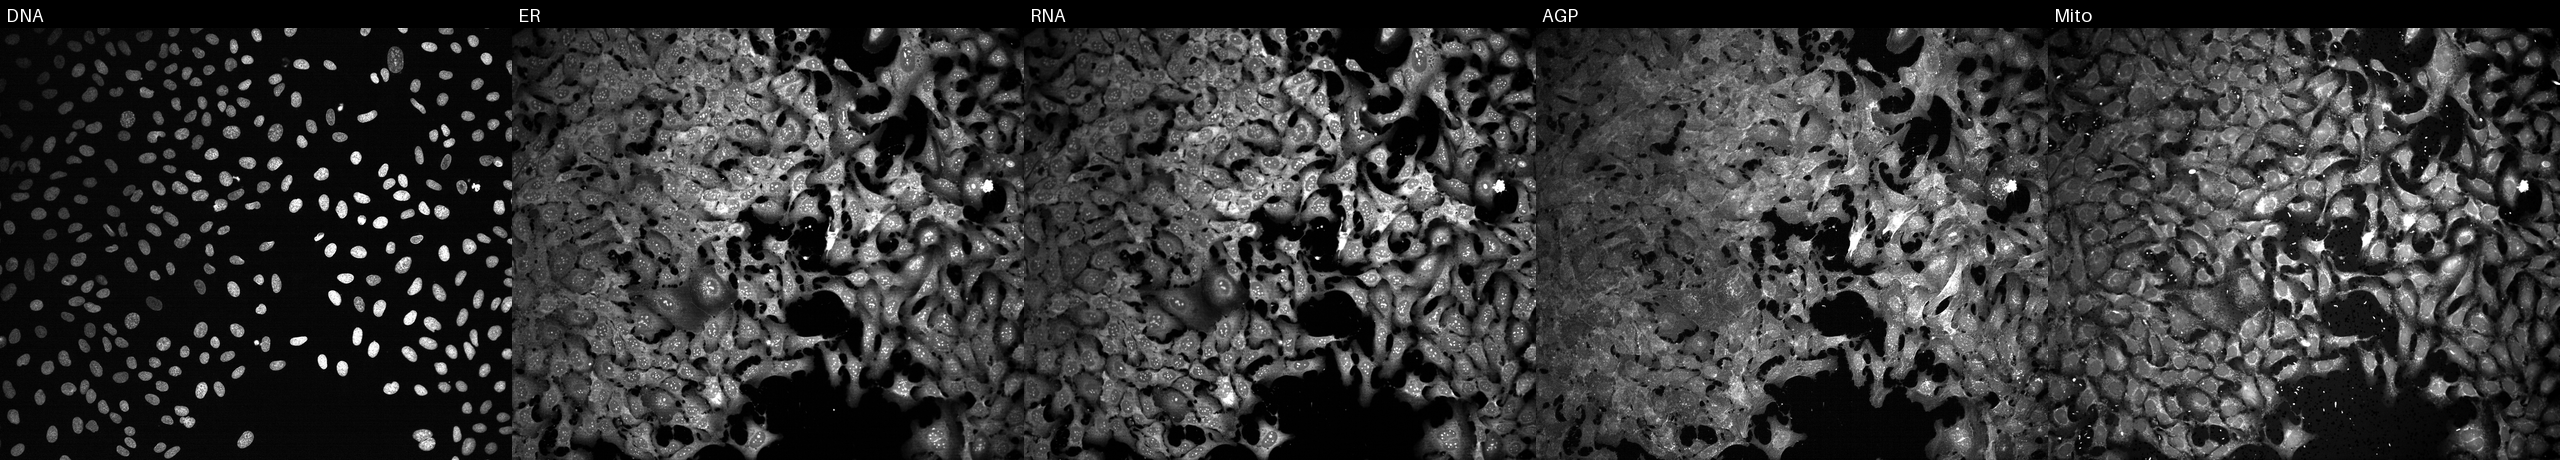
Five-channel Cell Painting image of U2OS cells exposed to the positive-control compound FK-866. Panels show, left to right, DNA (nuclei); ER (endoplasmic reticulum); RNA (nucleoli and cytoplasmic RNA); AGP (actin cytoskeleton, Golgi, and plasma membrane); Mito (mitochondria). Source 13, plate CP-CC9-R5-01, well M01.